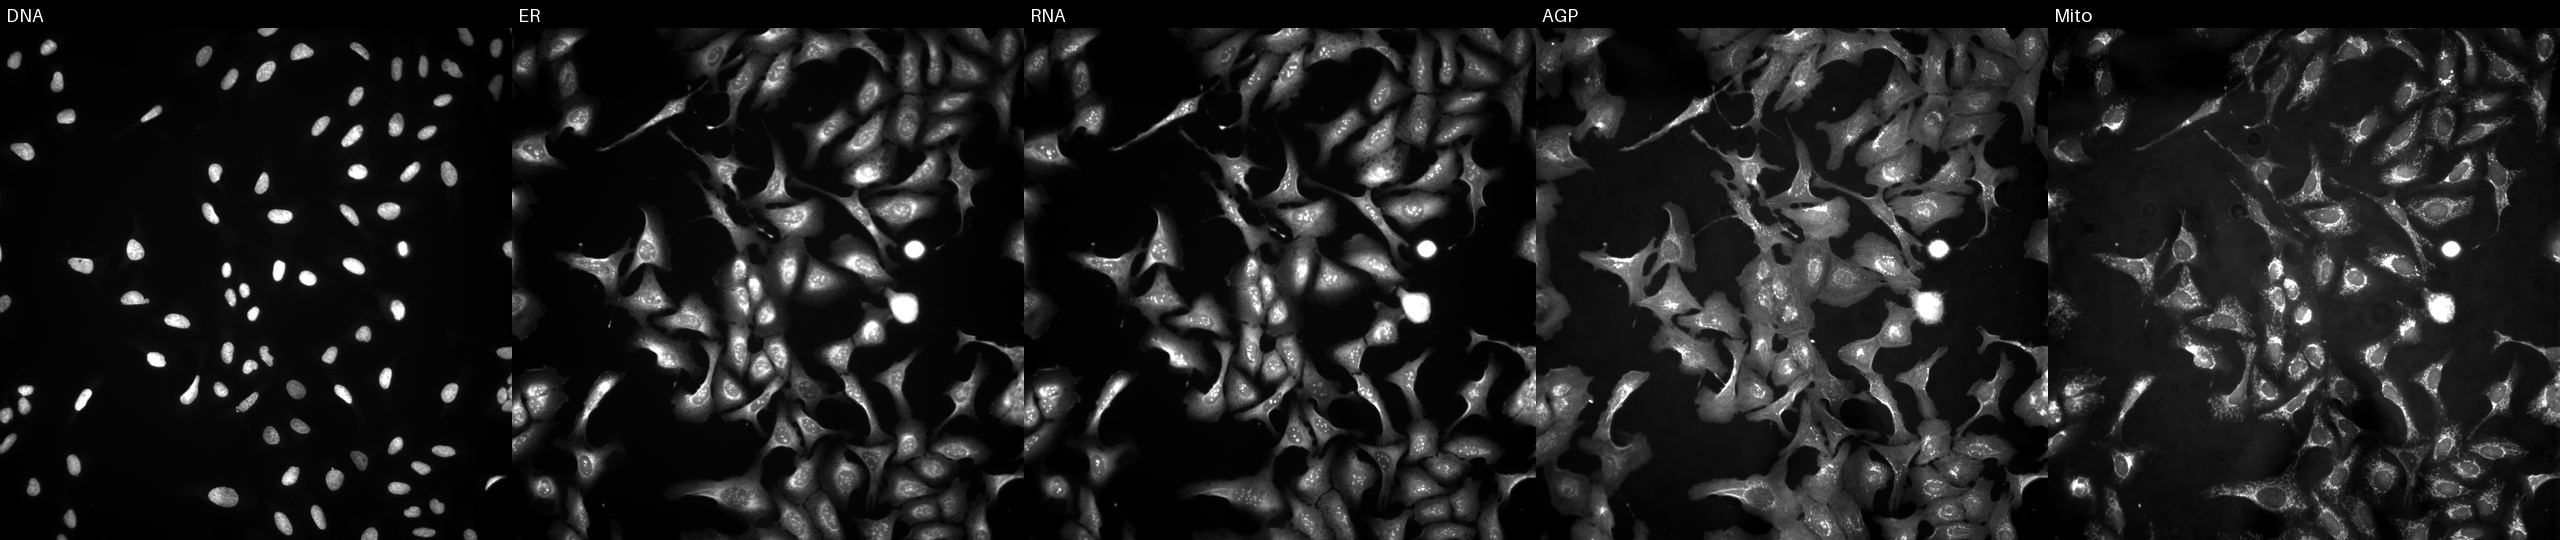
JUMP Cell Painting — ORF plate. U2OS cells overexpressing CPA6 via ORF transduction (JUMP id JCP2022_908126). The five panels, left to right, show Hoechst 33342, concanavalin A, SYTO 14, phalloidin and WGA, MitoTracker.